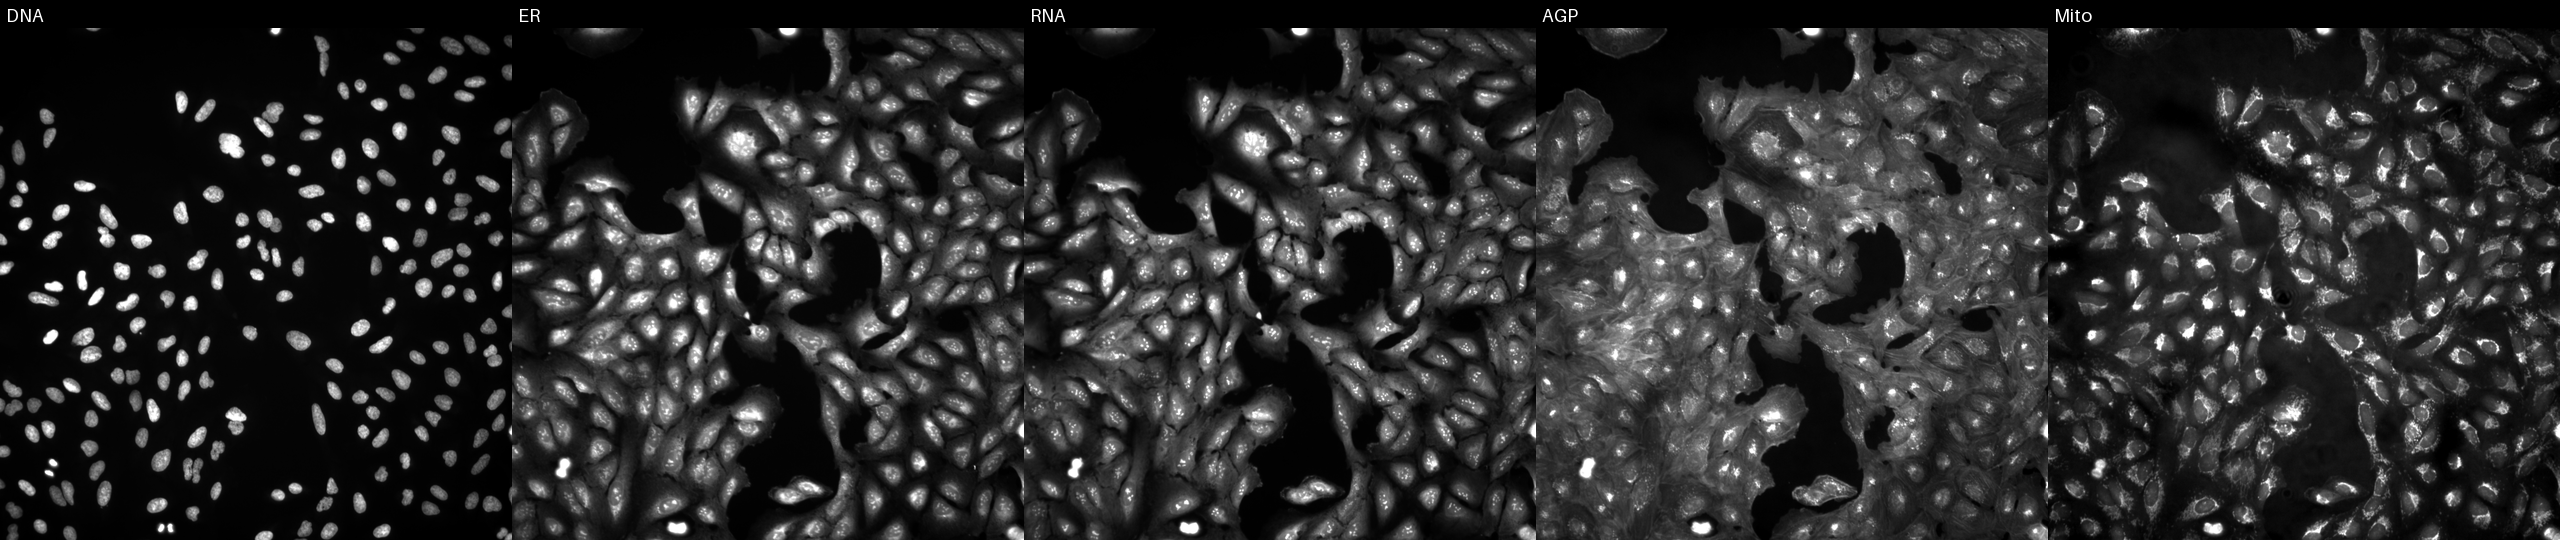
The five panels, left to right, show DNA (nuclei); ER (endoplasmic reticulum); RNA (nucleoli and cytoplasmic RNA); AGP (actin cytoskeleton, Golgi, and plasma membrane); Mito (mitochondria). U2OS osteosarcoma cells in an empty control well (no perturbation) (JUMP id JCP2022_999999). Cell Painting assay, JUMP-CP dataset.